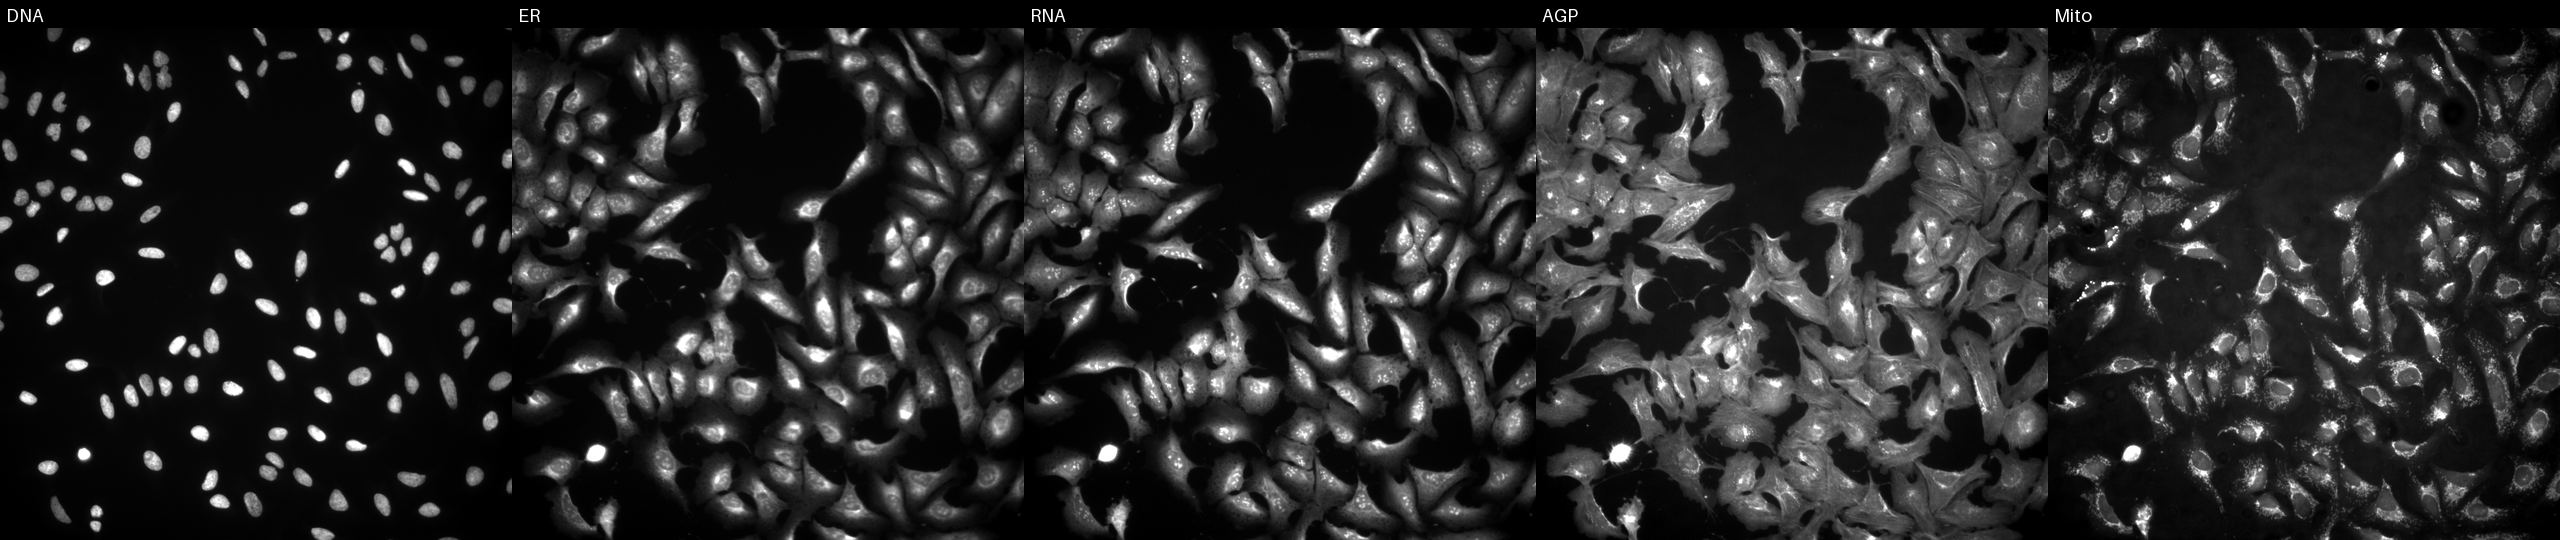
Five-channel Cell Painting image of U2OS cells overexpressing OR8B8 via ORF transduction. Panels show, left to right, Hoechst 33342, concanavalin A, SYTO 14, phalloidin and WGA, MitoTracker.